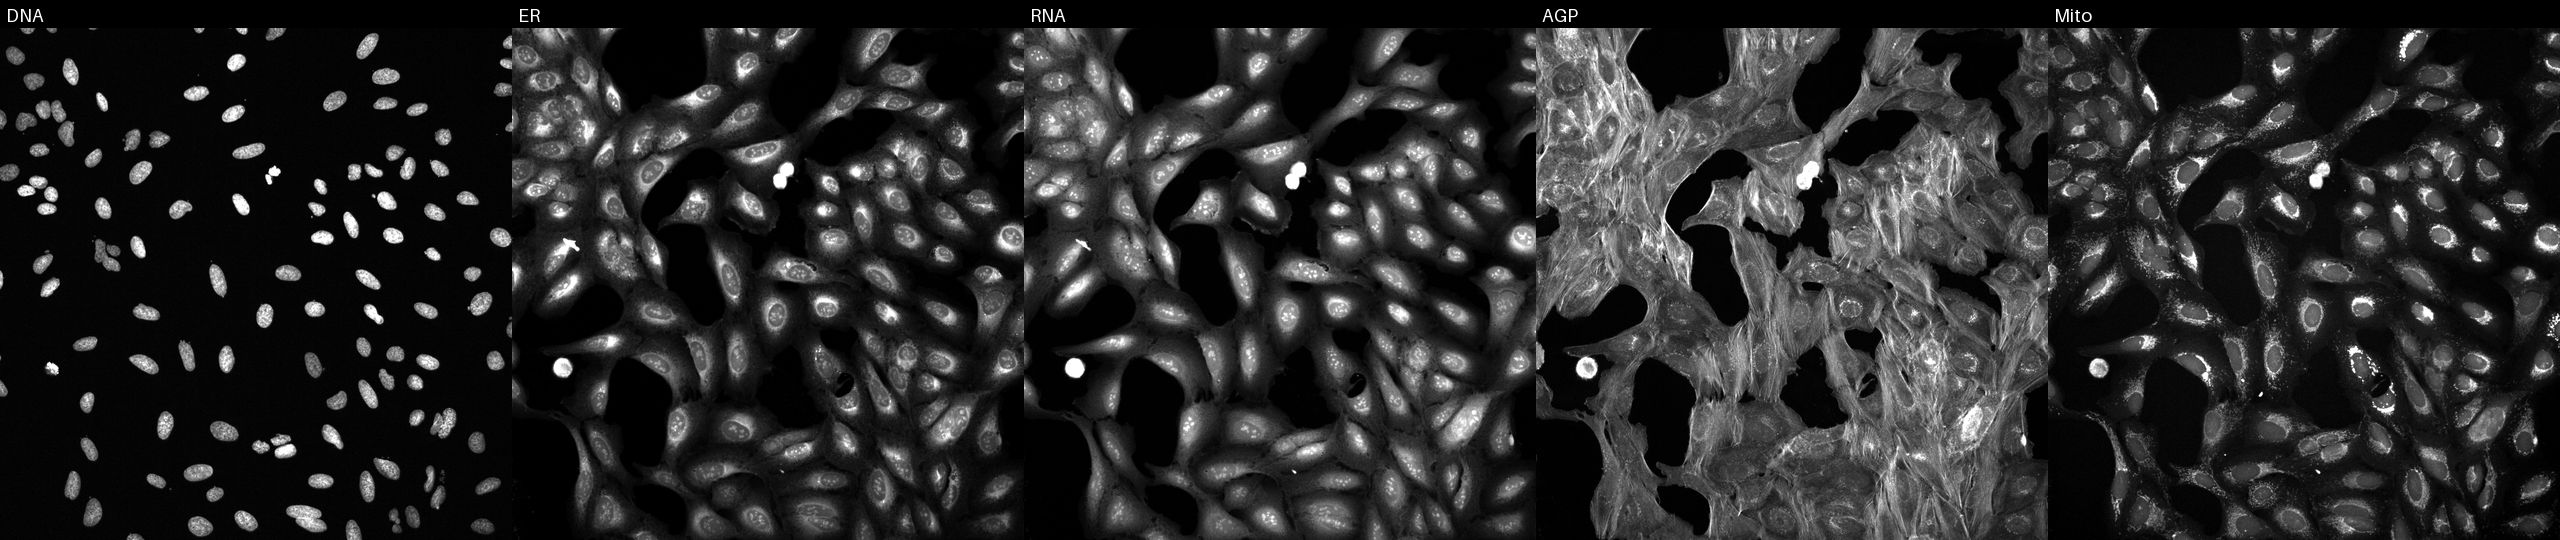
This image strip shows the five Cell Painting channels for a single field of U2OS cells exposed to a small-molecule compound (InChIKey CAOWNCTTWGSKDO-UHFFFAOYSA-N) [SMILES: N=c1[nH]c(F)nc2c1ncn2C1OC(CO[PH](=O)(=O)O)C(O)C1O]. The five panels, left to right, show Hoechst 33342, concanavalin A, SYTO 14, phalloidin and WGA, MitoTracker. Source 6, plate 110000293093, well K05.